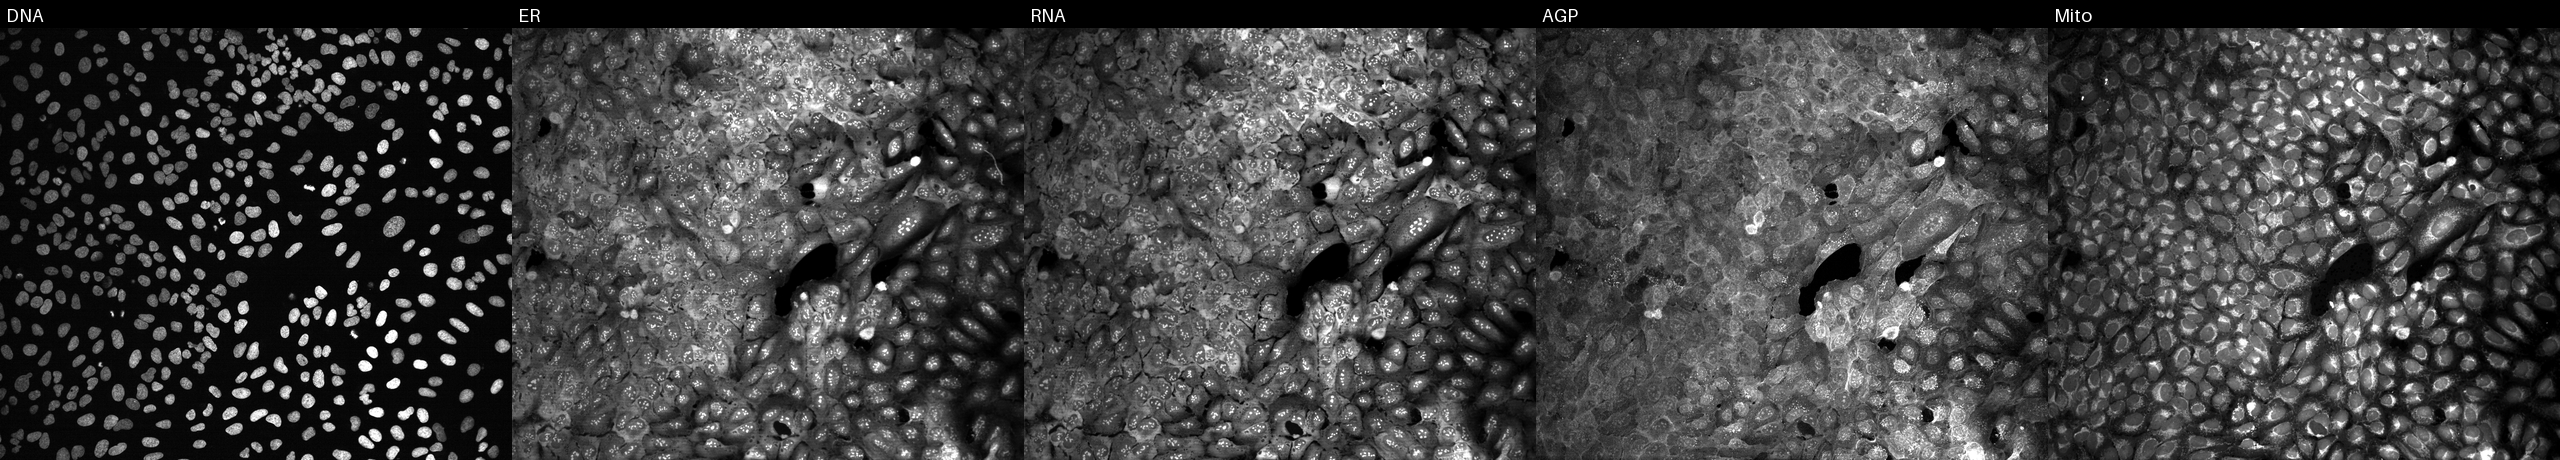
This image strip shows the five Cell Painting channels for a single field of U2OS cells exposed to the positive-control compound quinidine. From left to right: DNA, ER, RNA, AGP, and Mito.